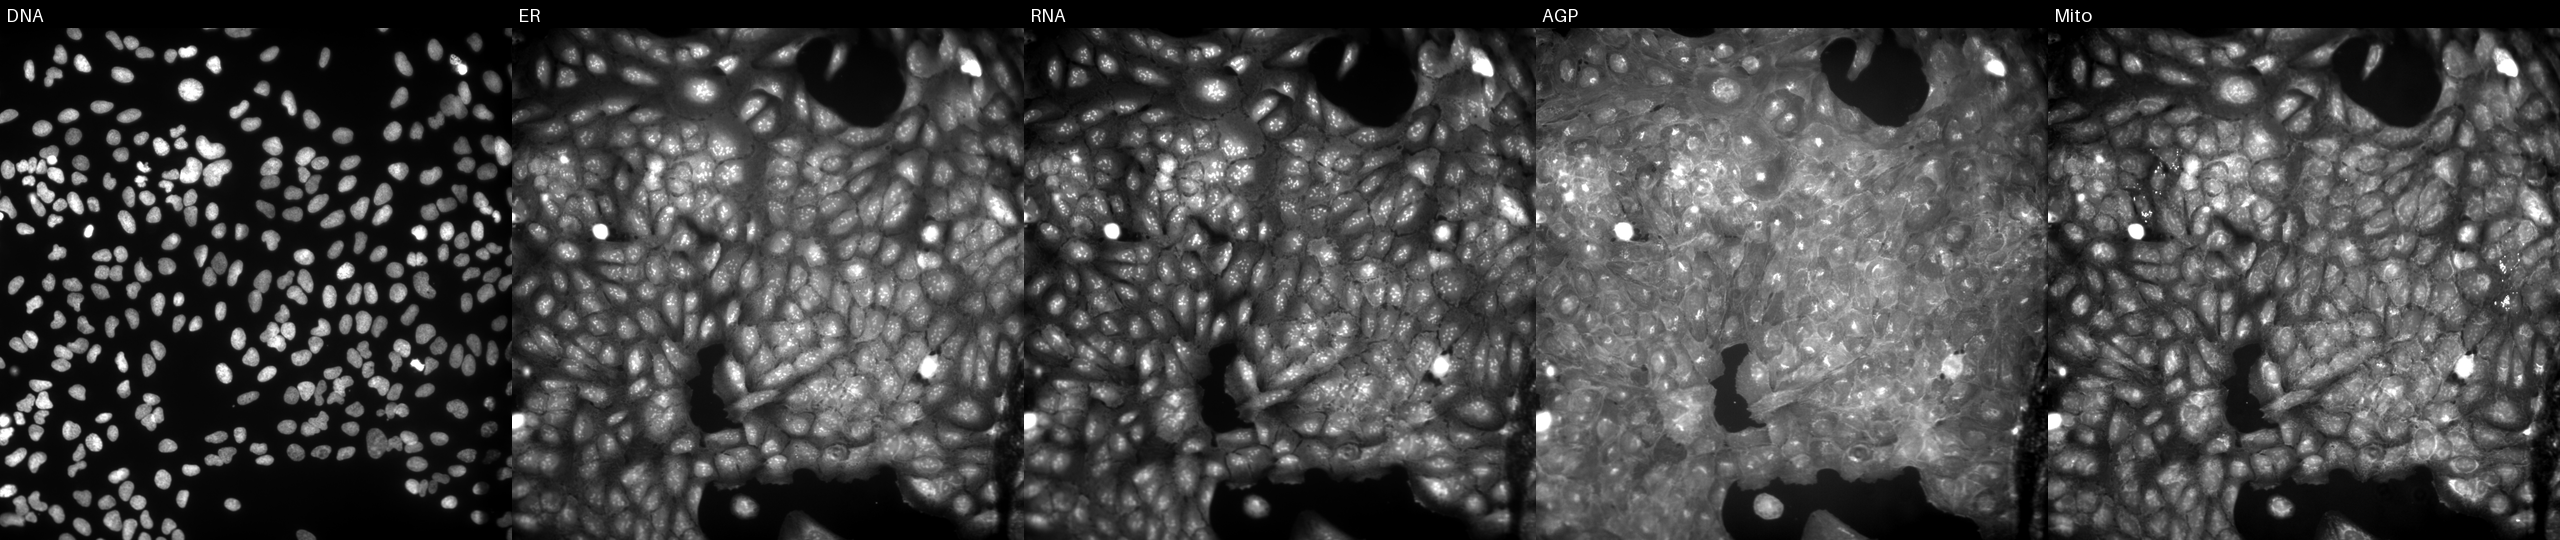
U2OS cells, Cell Painting assay, perturbed with a small-molecule compound (InChIKey ICZBEVAVQGZWLK-UHFFFAOYSA-N). The five panels, left to right, show Hoechst 33342, concanavalin A, SYTO 14, phalloidin and WGA, MitoTracker. Each panel is percentile-stretched 16-bit fluorescence.